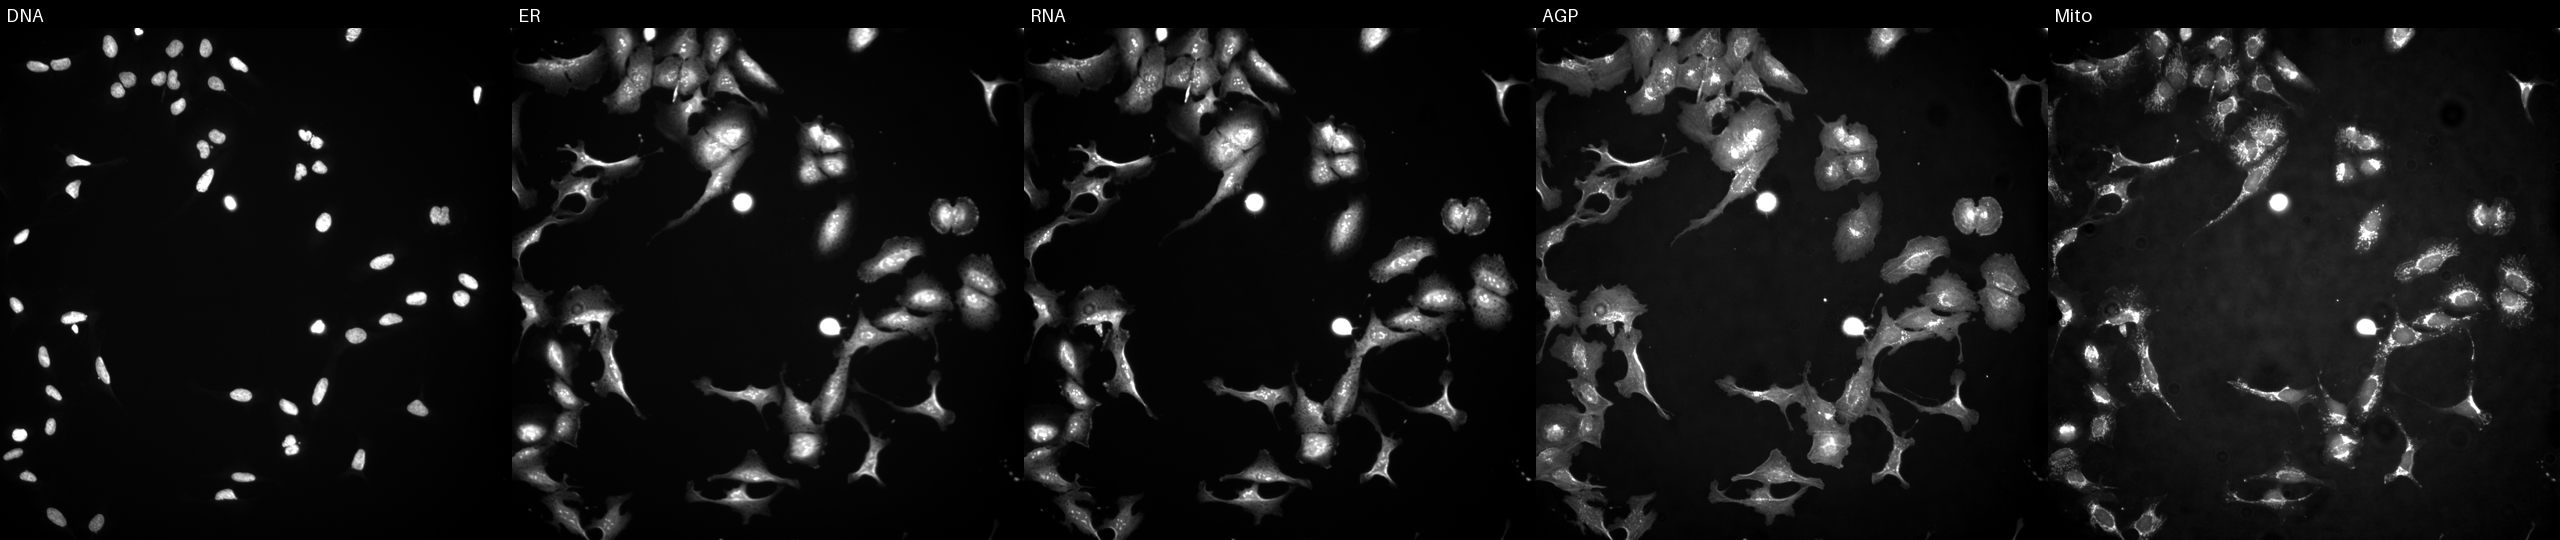
JUMP Cell Painting — ORF plate. U2OS cells with ZNF658 overexpressed (ORF). The five panels, left to right, show Hoechst 33342, concanavalin A, SYTO 14, phalloidin and WGA, MitoTracker. Source 4, plate BR00117035, well N12.